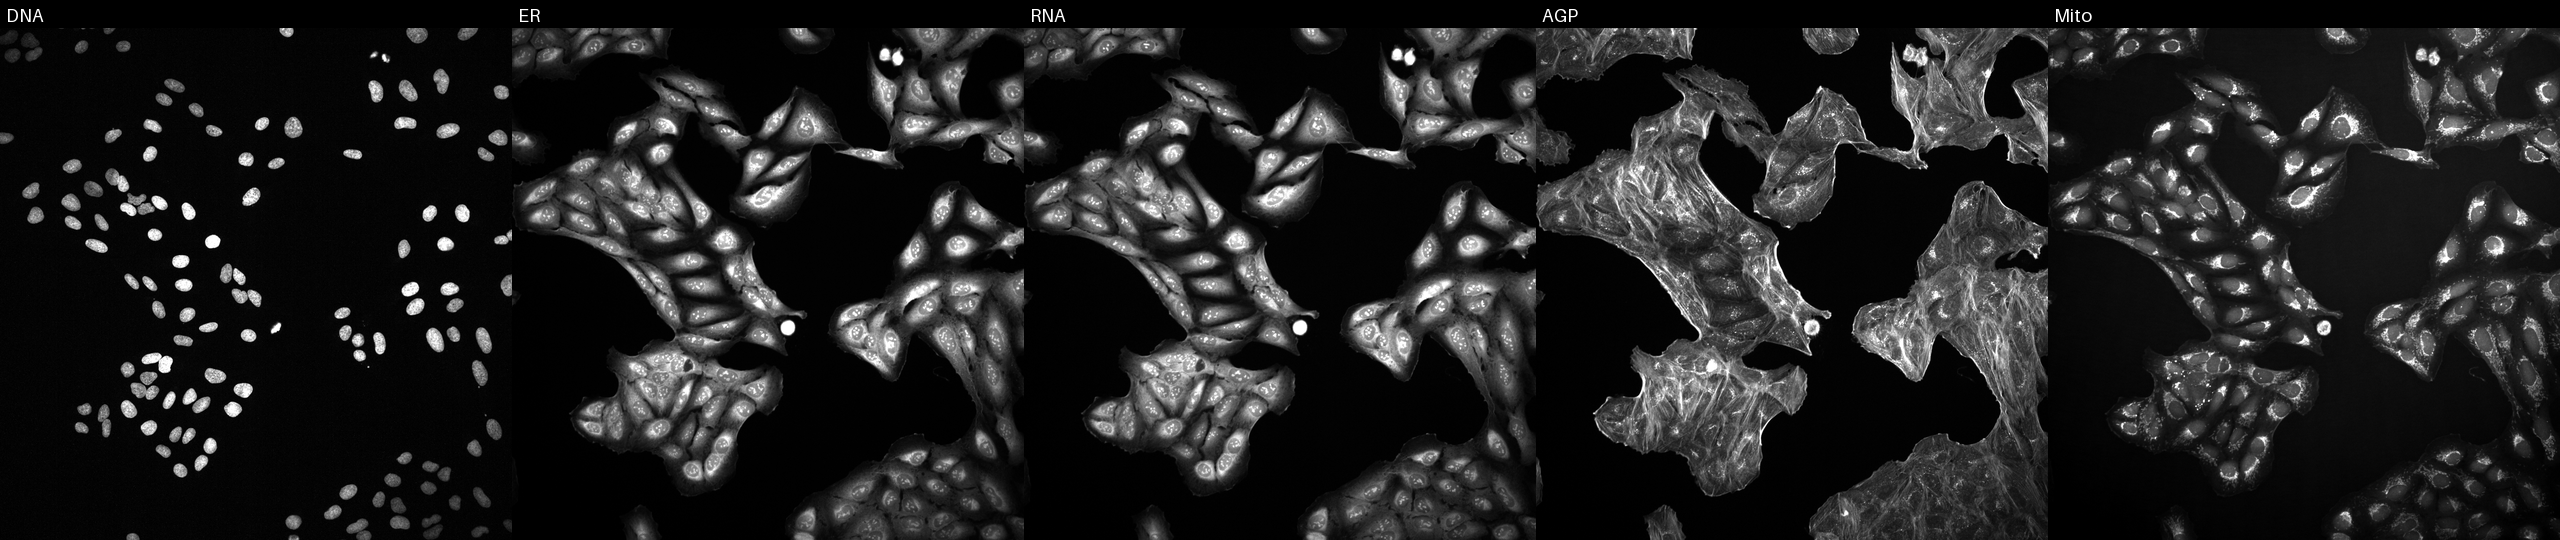
JUMP Cell Painting — TARGET2 plate. U2OS cells exposed to DMSO alone as a negative control (JUMP id JCP2022_033924). The five panels, left to right, show Hoechst 33342, concanavalin A, SYTO 14, phalloidin and WGA, MitoTracker.